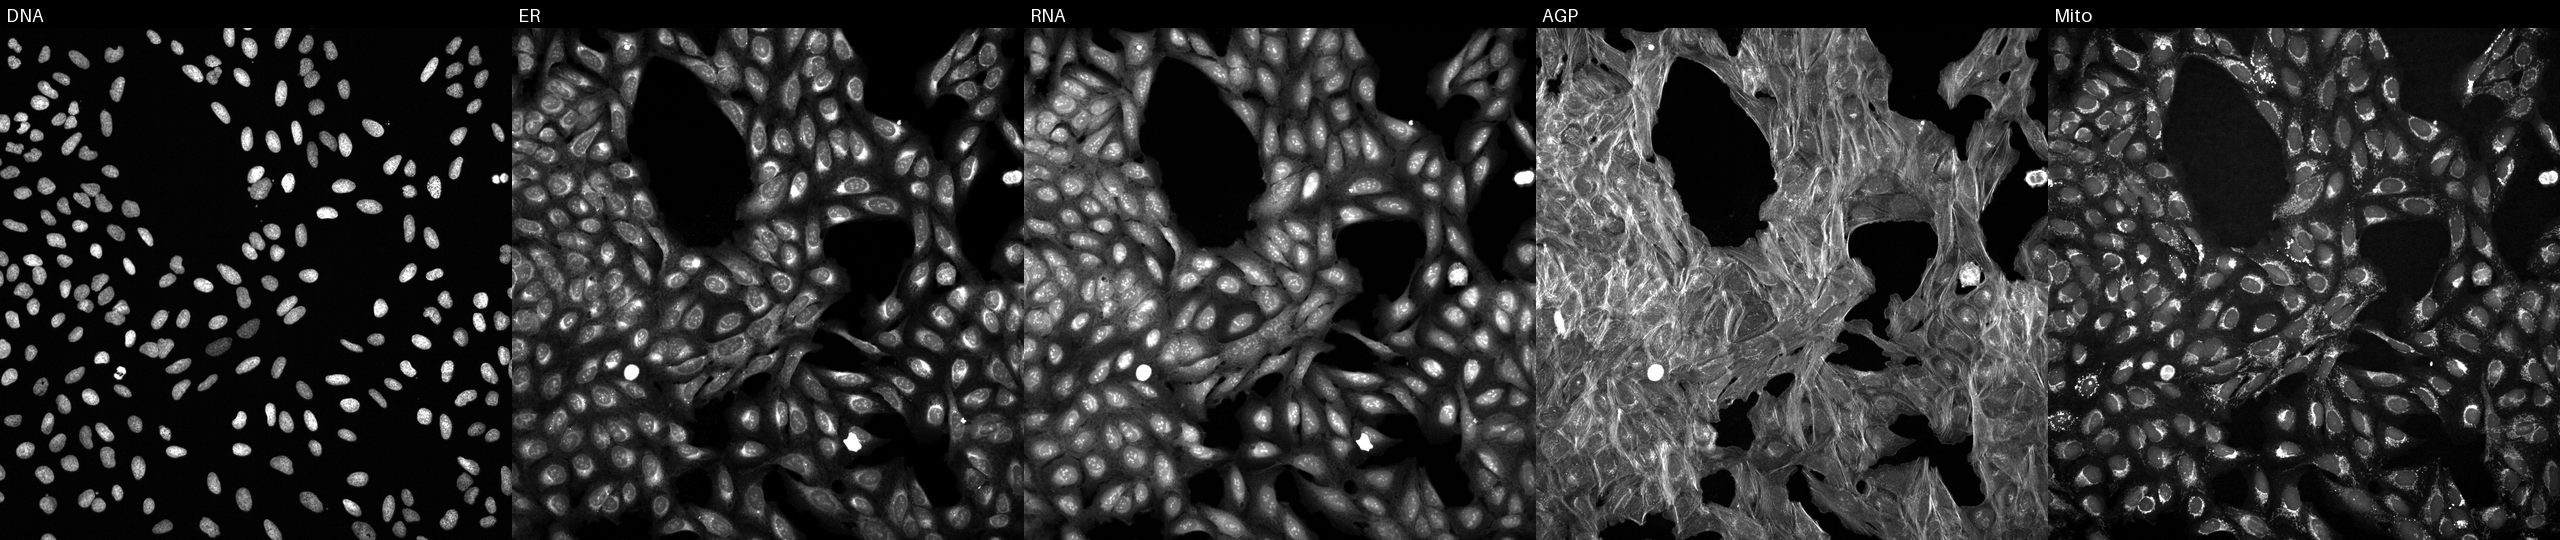
High-content fluorescence microscopy (Cell Painting). Cell line: U2OS. Perturbation: treated with a small-molecule compound (InChIKey JVIPYNHEWMORQP-UHFFFAOYSA-N) (JUMP id JCP2022_042373). From left to right: DNA (nuclei); ER (endoplasmic reticulum); RNA (nucleoli and cytoplasmic RNA); AGP (actin cytoskeleton, Golgi, and plasma membrane); Mito (mitochondria). Source 6, plate 110000293082, well C22.